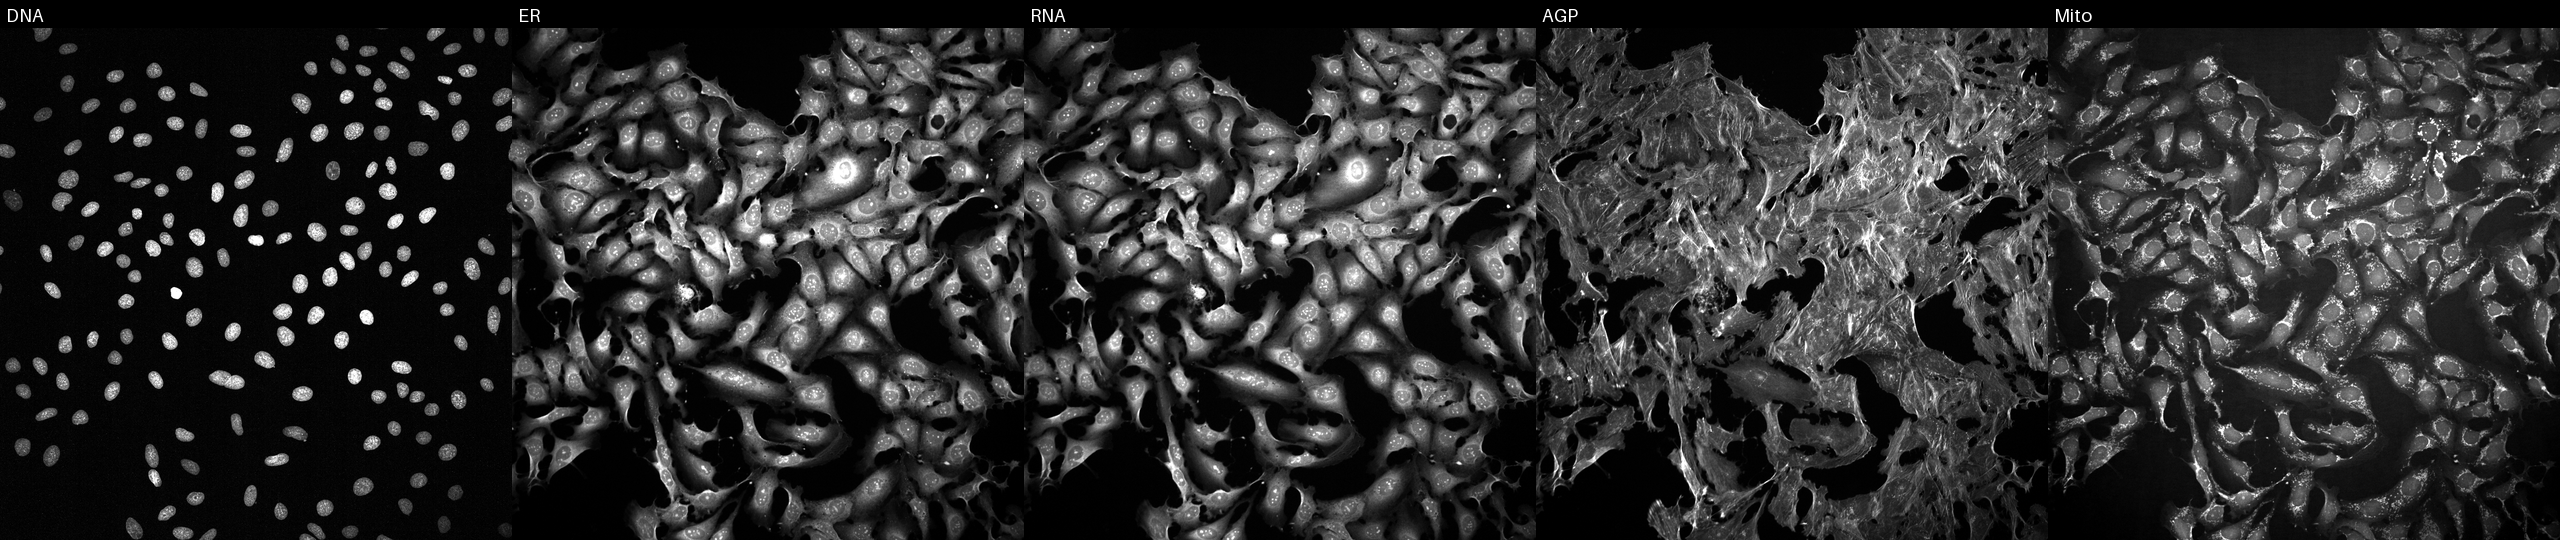
JUMP Cell Painting — COMPOUND plate. U2OS cells treated with FK-866 (positive-control compound) (JUMP id JCP2022_046054). Panels show, left to right, DNA, ER, RNA, AGP, and Mito.